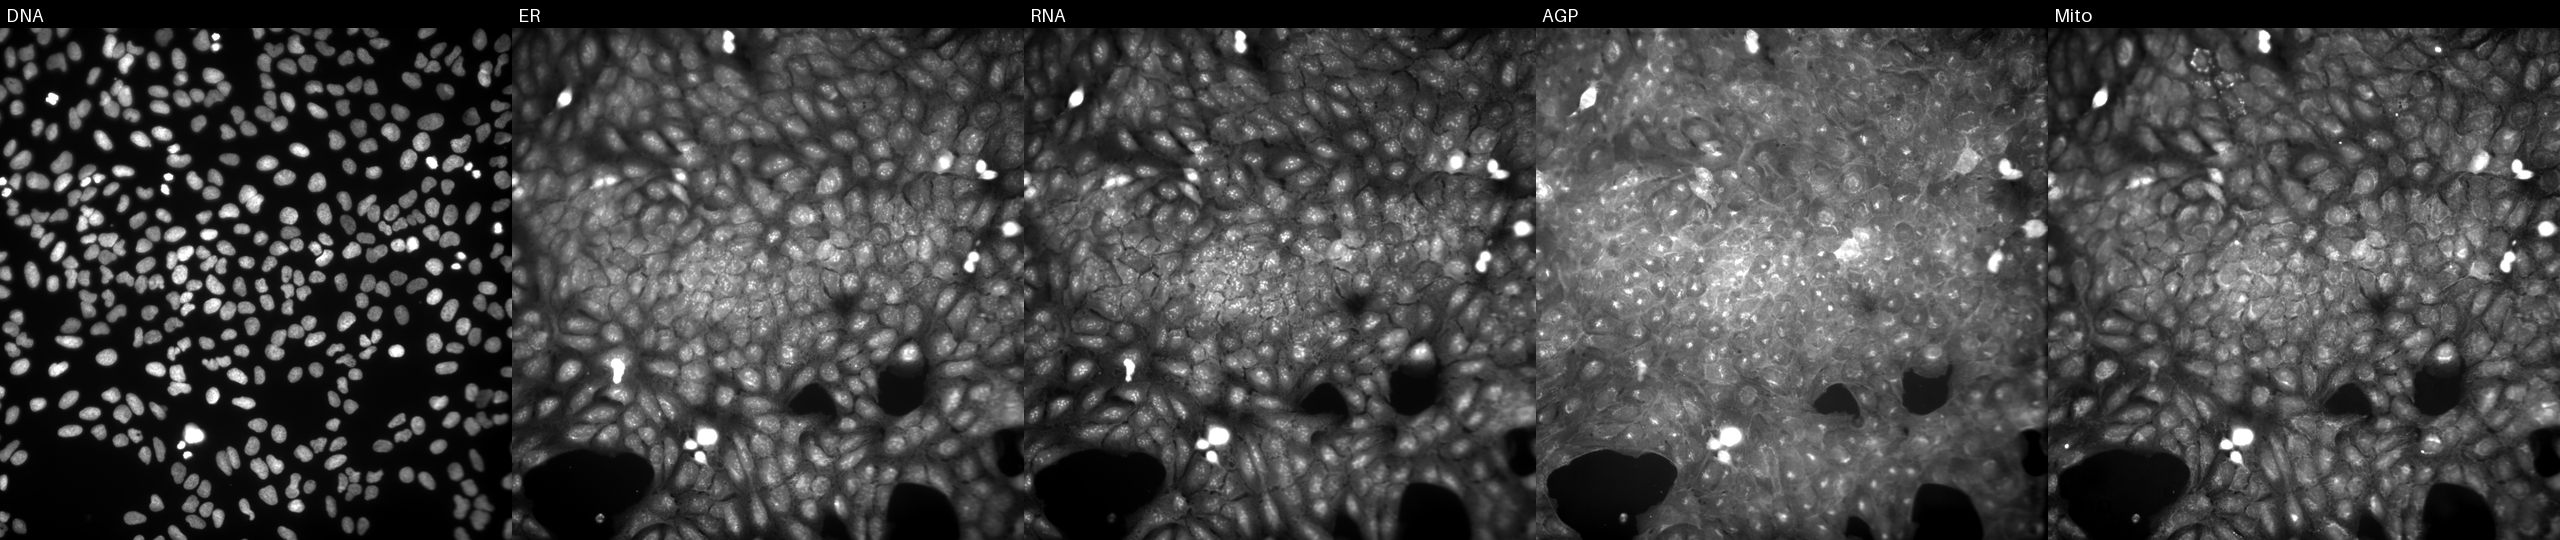
This image strip shows the five Cell Painting channels for a single field of U2OS cells exposed to a small-molecule compound (InChIKey VGUSWIHOGHPDPF-UHFFFAOYSA-N). Panels show, left to right, Hoechst 33342, concanavalin A, SYTO 14, phalloidin and WGA, MitoTracker. Source 9, plate GR00003382, well W44.